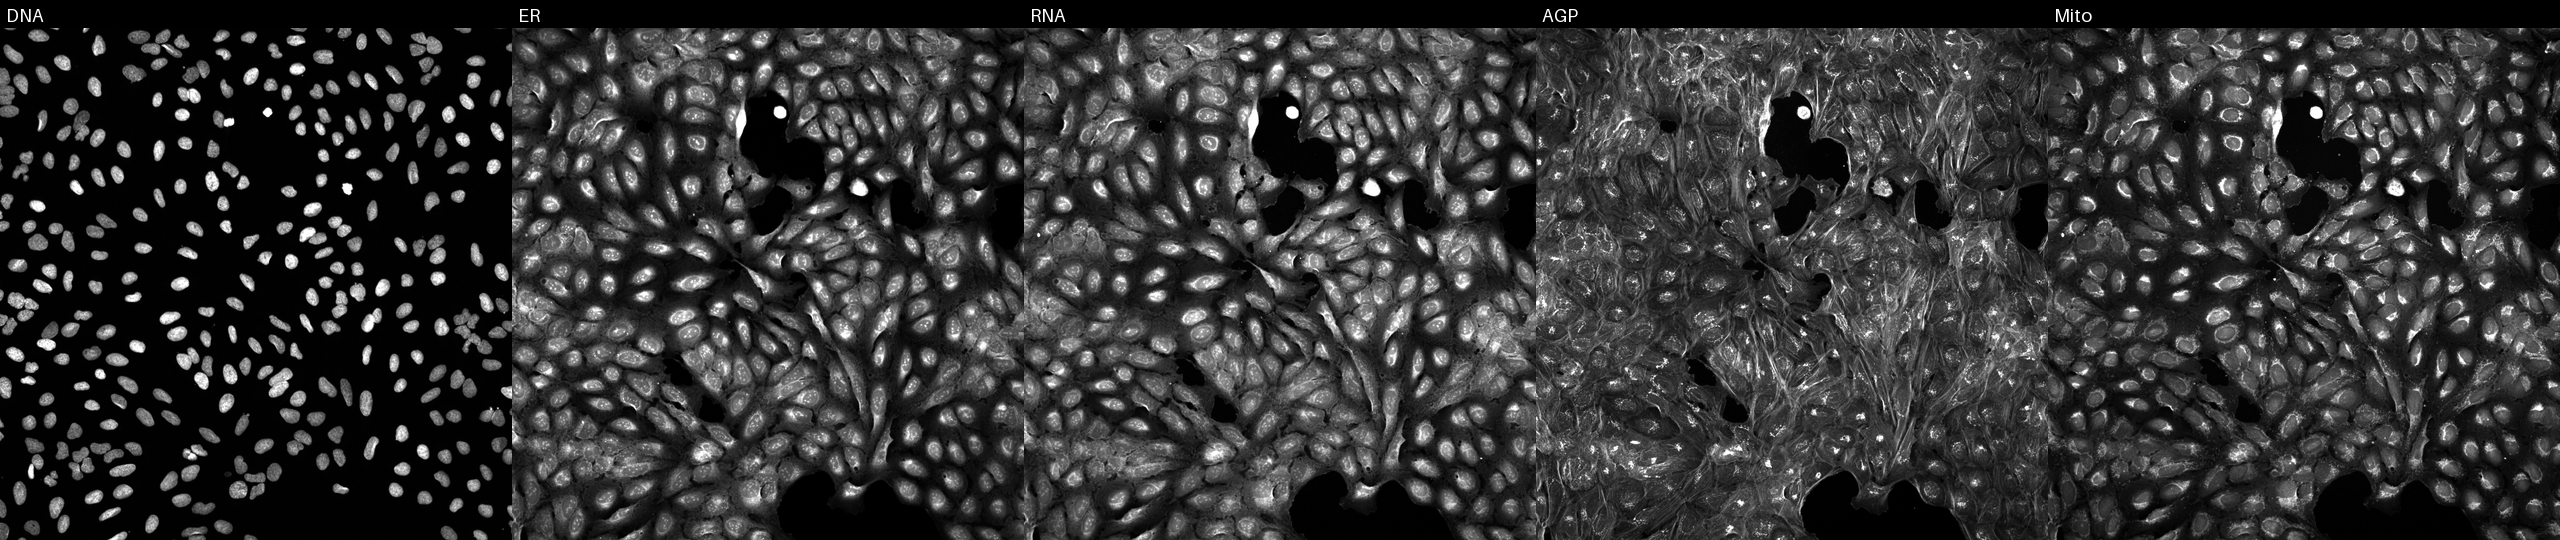
U2OS cells, Cell Painting assay, treated with a small-molecule compound. From left to right: DNA (nuclei); ER (endoplasmic reticulum); RNA (nucleoli and cytoplasmic RNA); AGP (actin cytoskeleton, Golgi, and plasma membrane); Mito (mitochondria). Each panel is percentile-stretched 16-bit fluorescence.